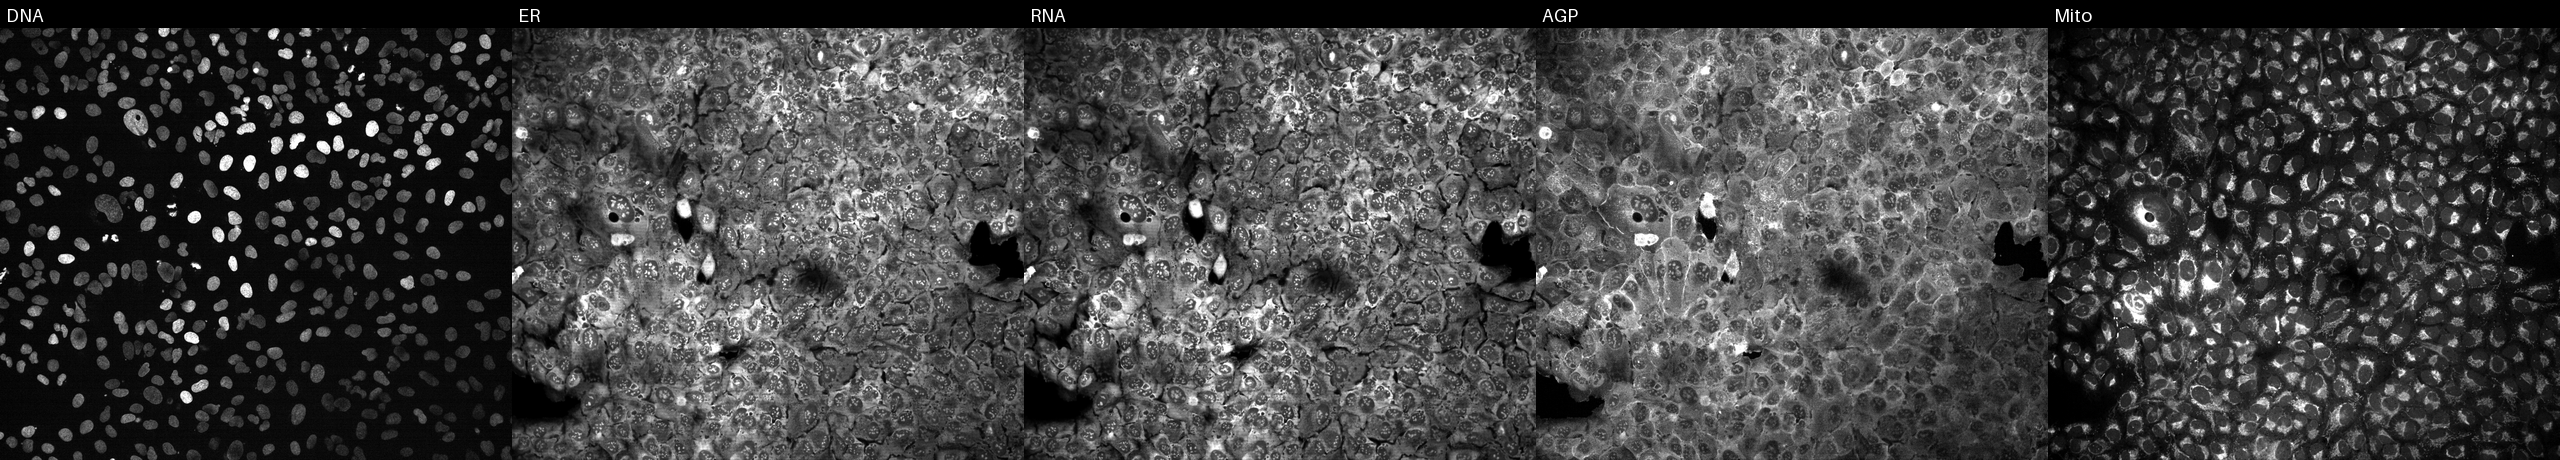
Panels show, left to right, Hoechst 33342, concanavalin A, SYTO 14, phalloidin and WGA, MitoTracker. U2OS osteosarcoma cells CRISPR-edited to disrupt POLK (JUMP id JCP2022_805334). Cell Painting assay, JUMP-CP dataset.